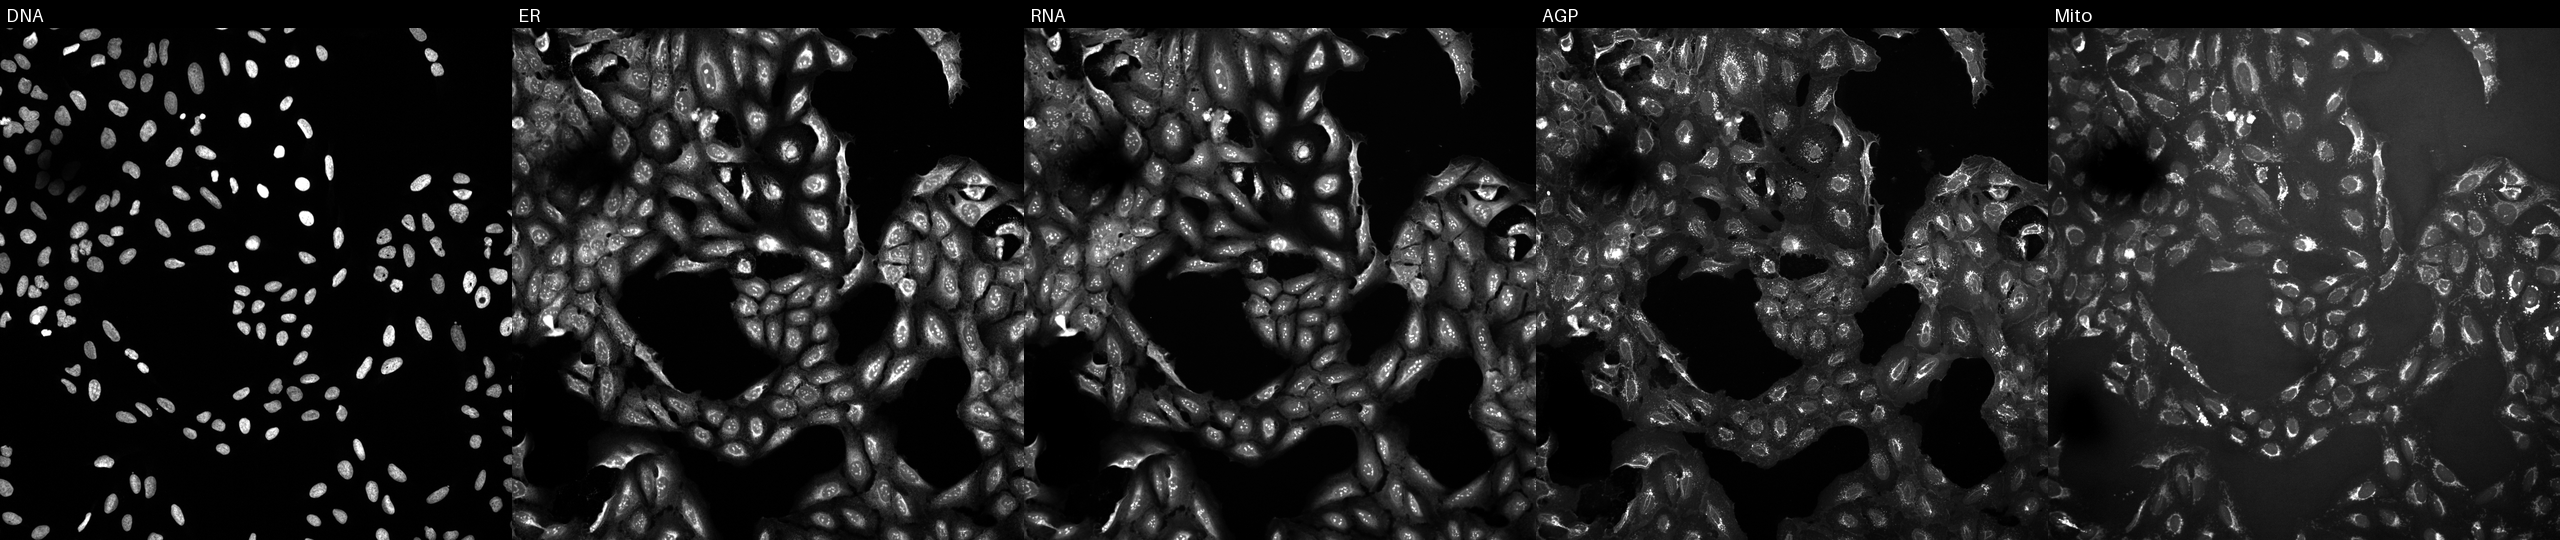
Five-channel Cell Painting image of U2OS cells treated with a small-molecule compound (InChIKey FQUAFMNPXPXOJE-UHFFFAOYSA-N). From left to right: DNA (nuclei); ER (endoplasmic reticulum); RNA (nucleoli and cytoplasmic RNA); AGP (actin cytoskeleton, Golgi, and plasma membrane); Mito (mitochondria).